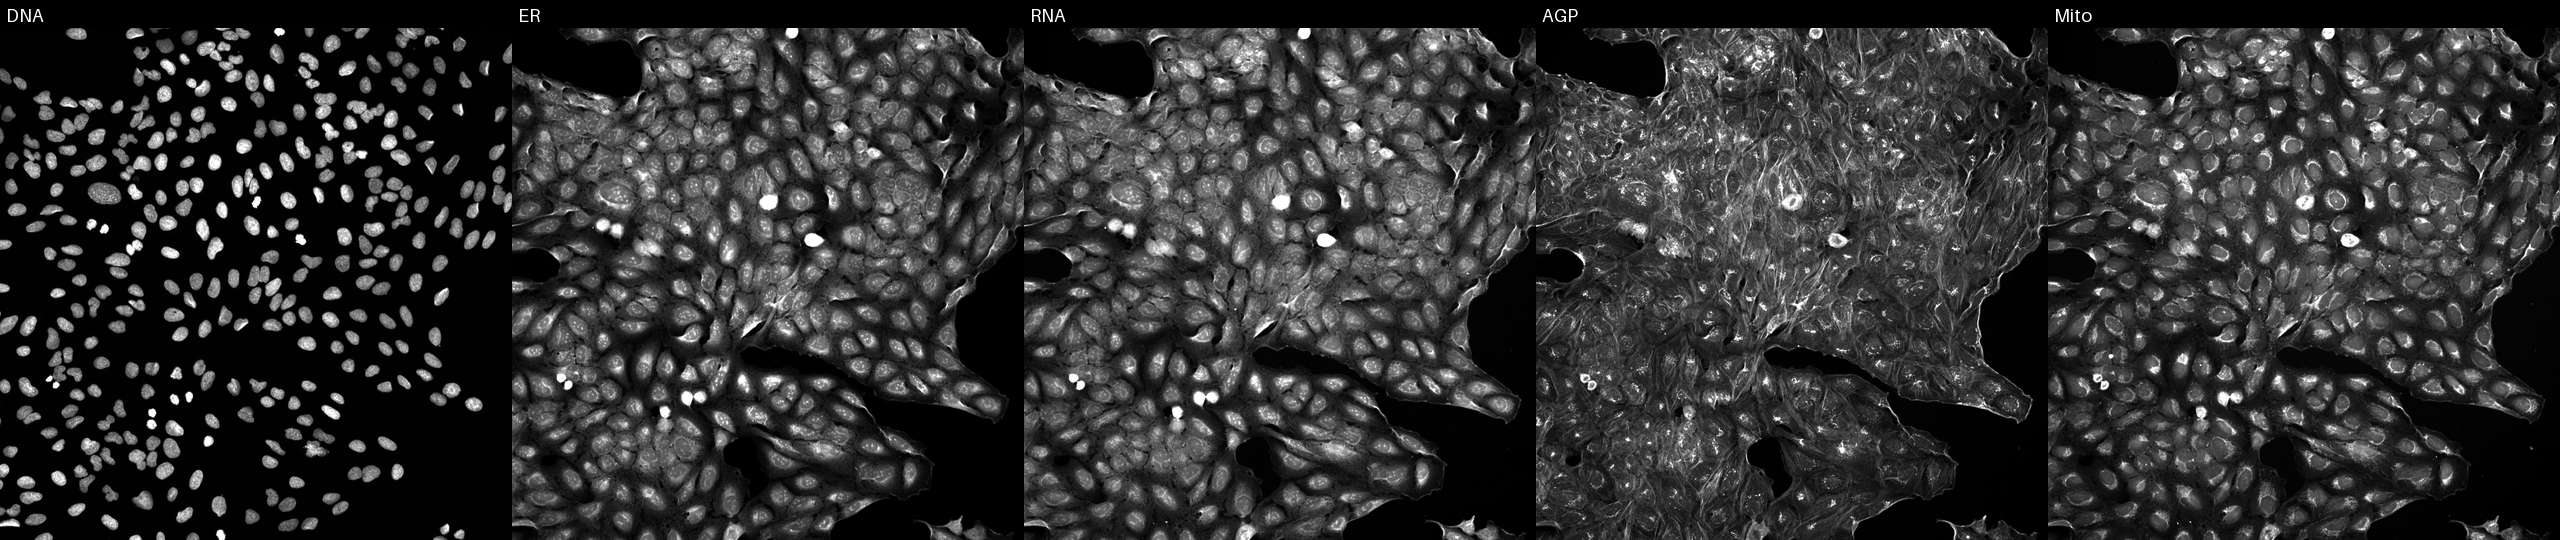
Channels (left→right): DNA (nuclei); ER (endoplasmic reticulum); RNA (nucleoli and cytoplasmic RNA); AGP (actin cytoskeleton, Golgi, and plasma membrane); Mito (mitochondria). U2OS osteosarcoma cells treated with a small-molecule compound (InChIKey ILPWLPJSPRETRD-UHFFFAOYSA-N). Cell Painting assay, JUMP-CP dataset.